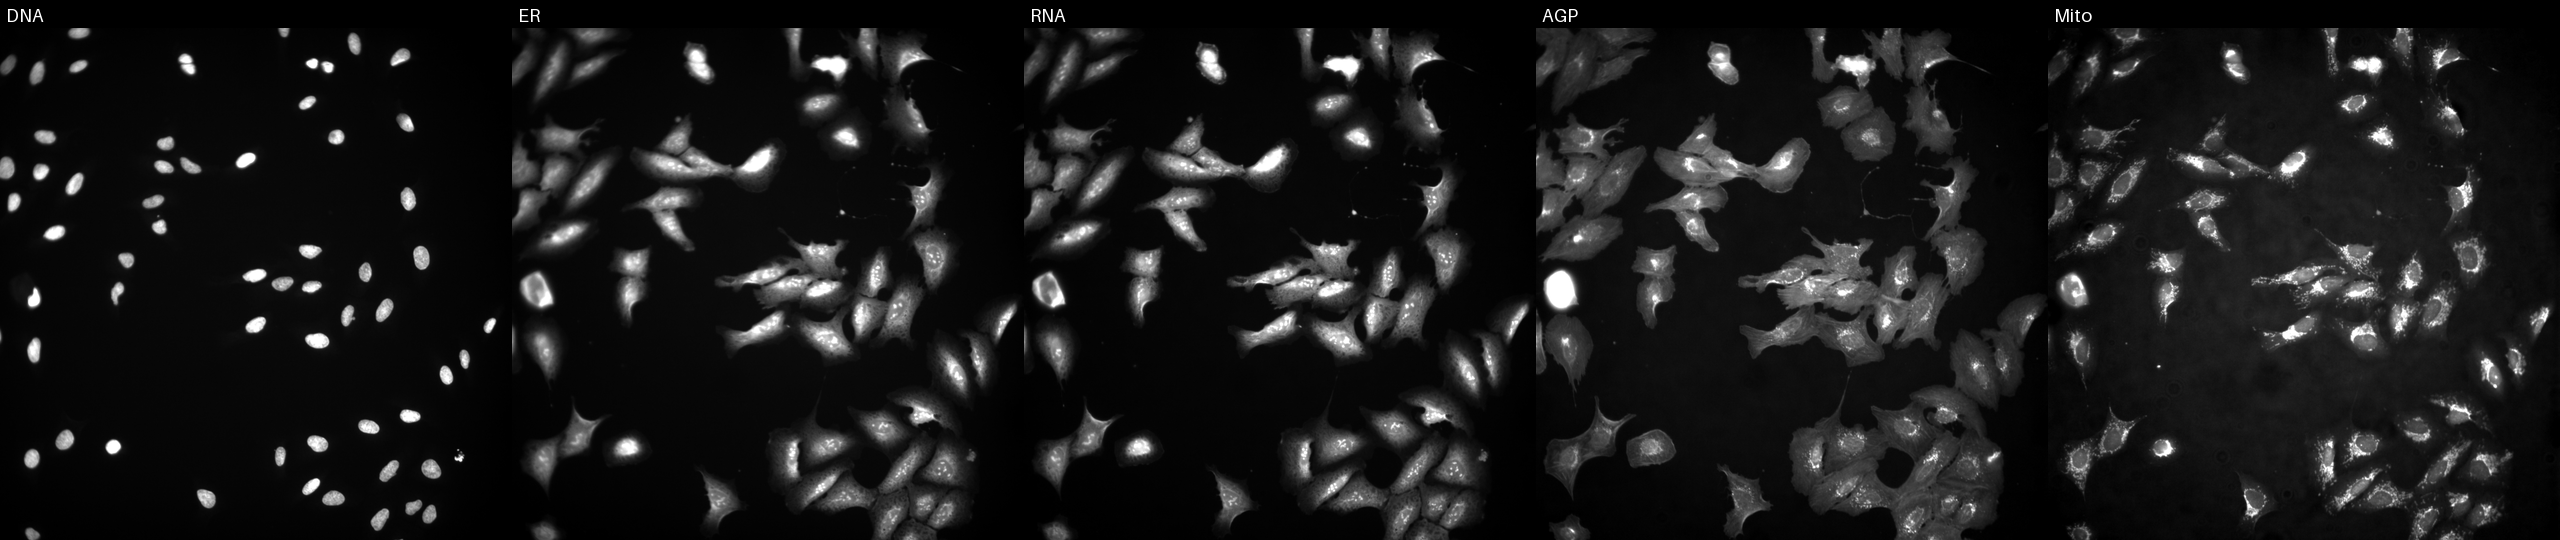
JUMP Cell Painting — ORF plate. U2OS cells transduced with an ORF construct for KLF6 (JUMP id JCP2022_905629). Channels (left→right): DNA, ER, RNA, AGP, and Mito. Source 4, plate BR00117035, well C24.